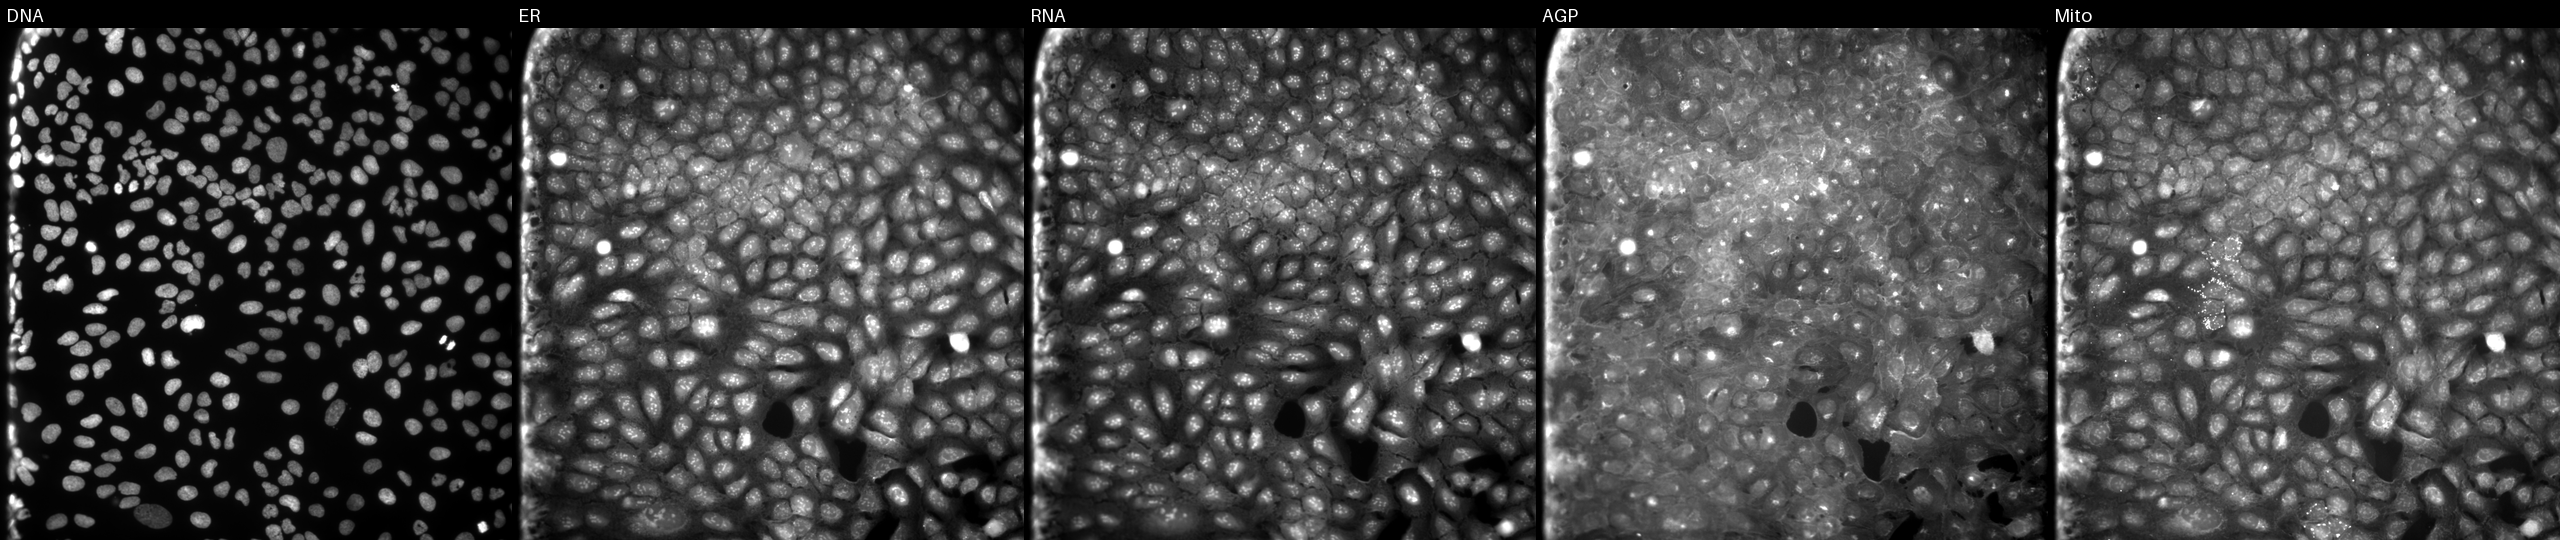
This image strip shows the five Cell Painting channels for a single field of U2OS cells treated with a small-molecule compound (JUMP id JCP2022_084854). Panels show, left to right, DNA, ER, RNA, AGP, and Mito.